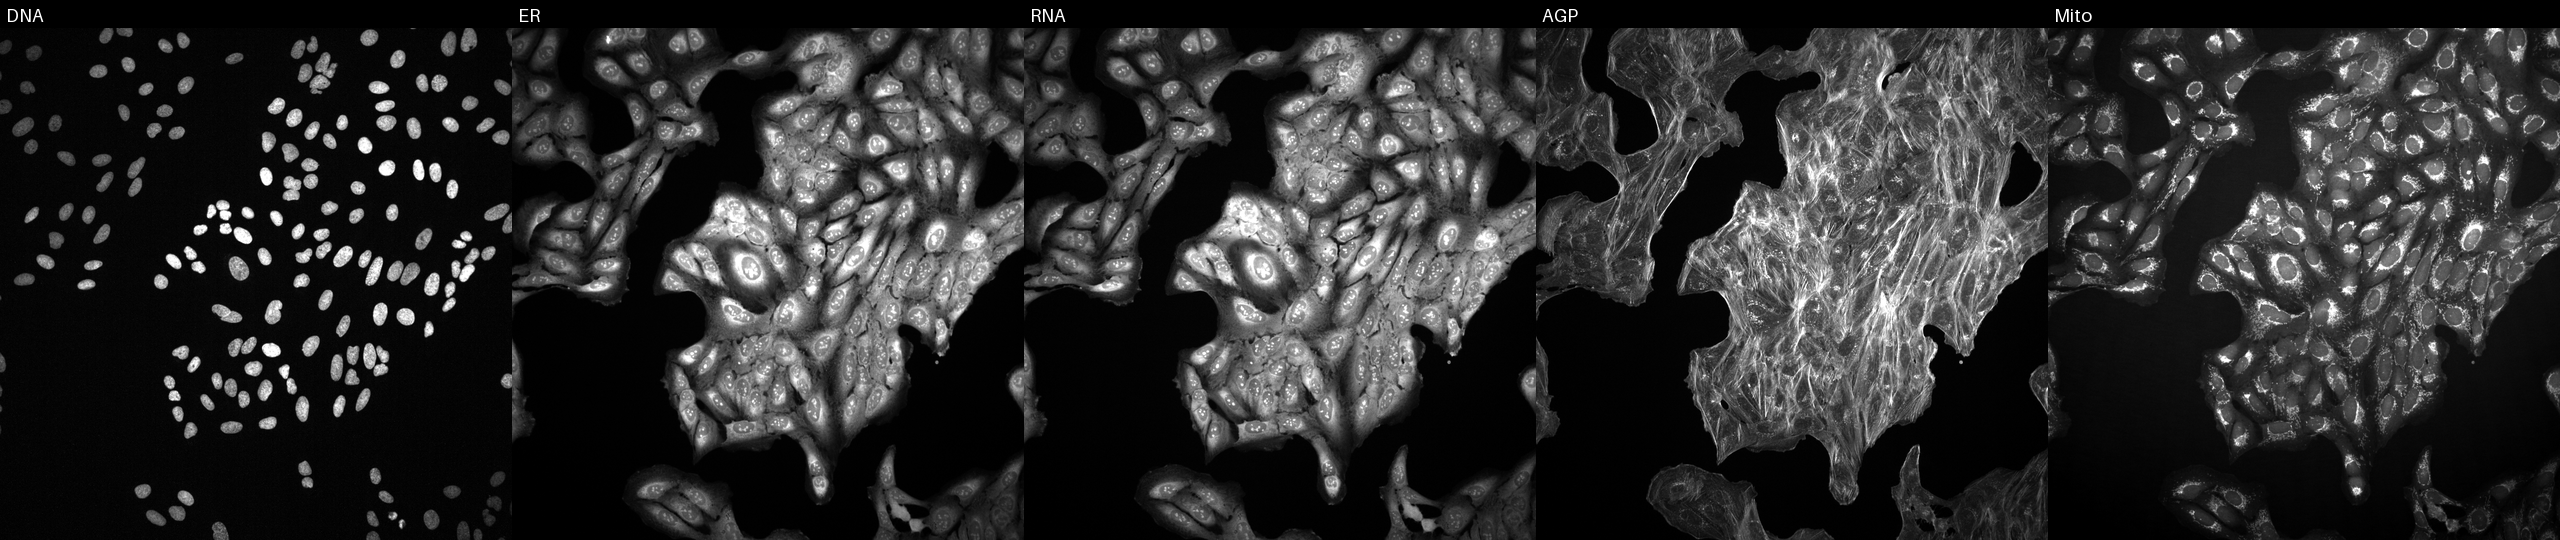
U2OS cells, Cell Painting assay, exposed to a small-molecule compound (InChIKey QUGDTMONBLMLLD-UHFFFAOYSA-N). The five panels, left to right, show Hoechst 33342, concanavalin A, SYTO 14, phalloidin and WGA, MitoTracker. Each panel is percentile-stretched 16-bit fluorescence. Source 2, plate 1053597936, well P17.